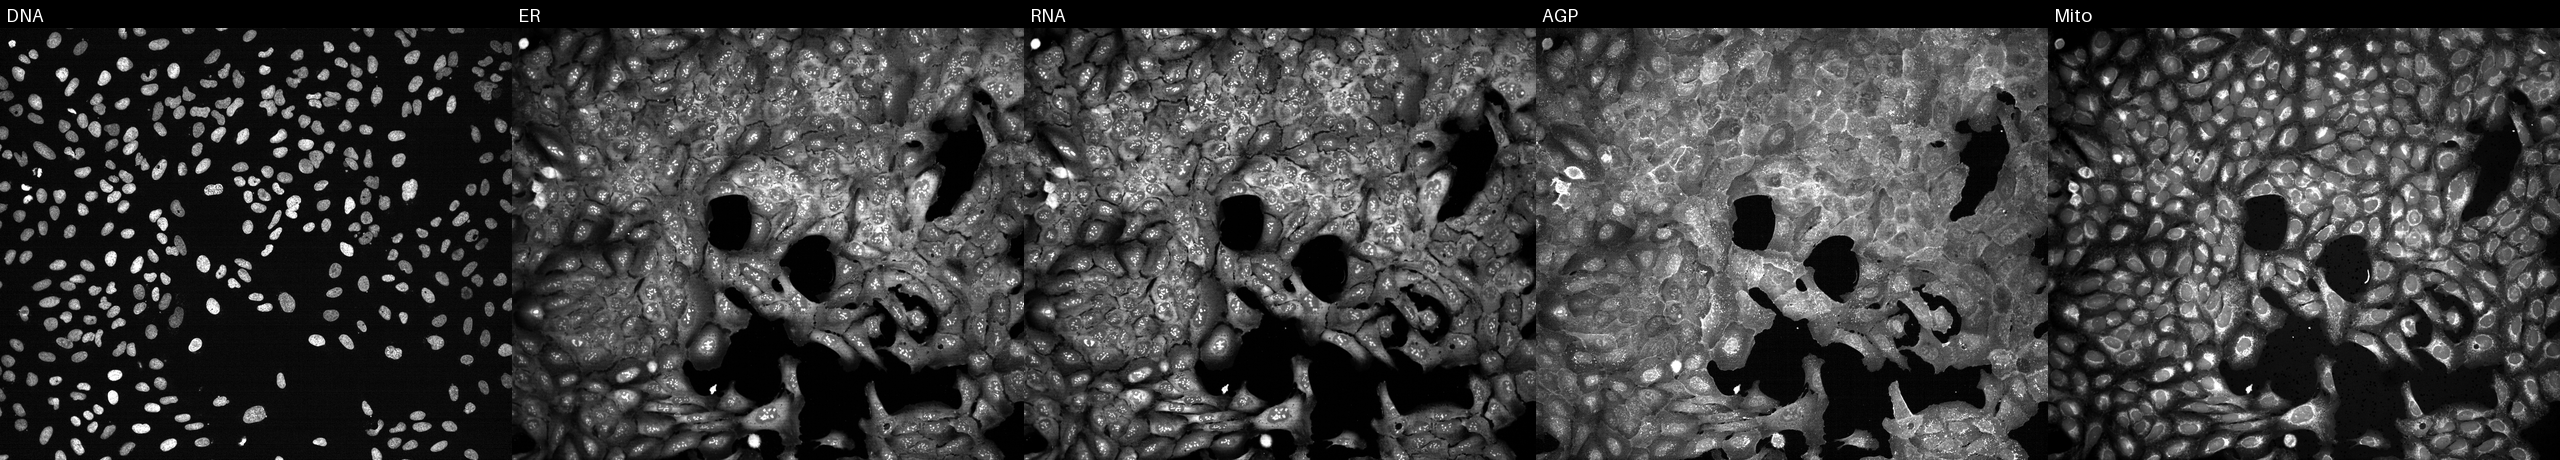
This image strip shows the five Cell Painting channels for a single field of U2OS cells following CRISPR knockout of AARSD1 (JUMP id JCP2022_800013). Channels (left→right): DNA (nuclei); ER (endoplasmic reticulum); RNA (nucleoli and cytoplasmic RNA); AGP (actin cytoskeleton, Golgi, and plasma membrane); Mito (mitochondria).